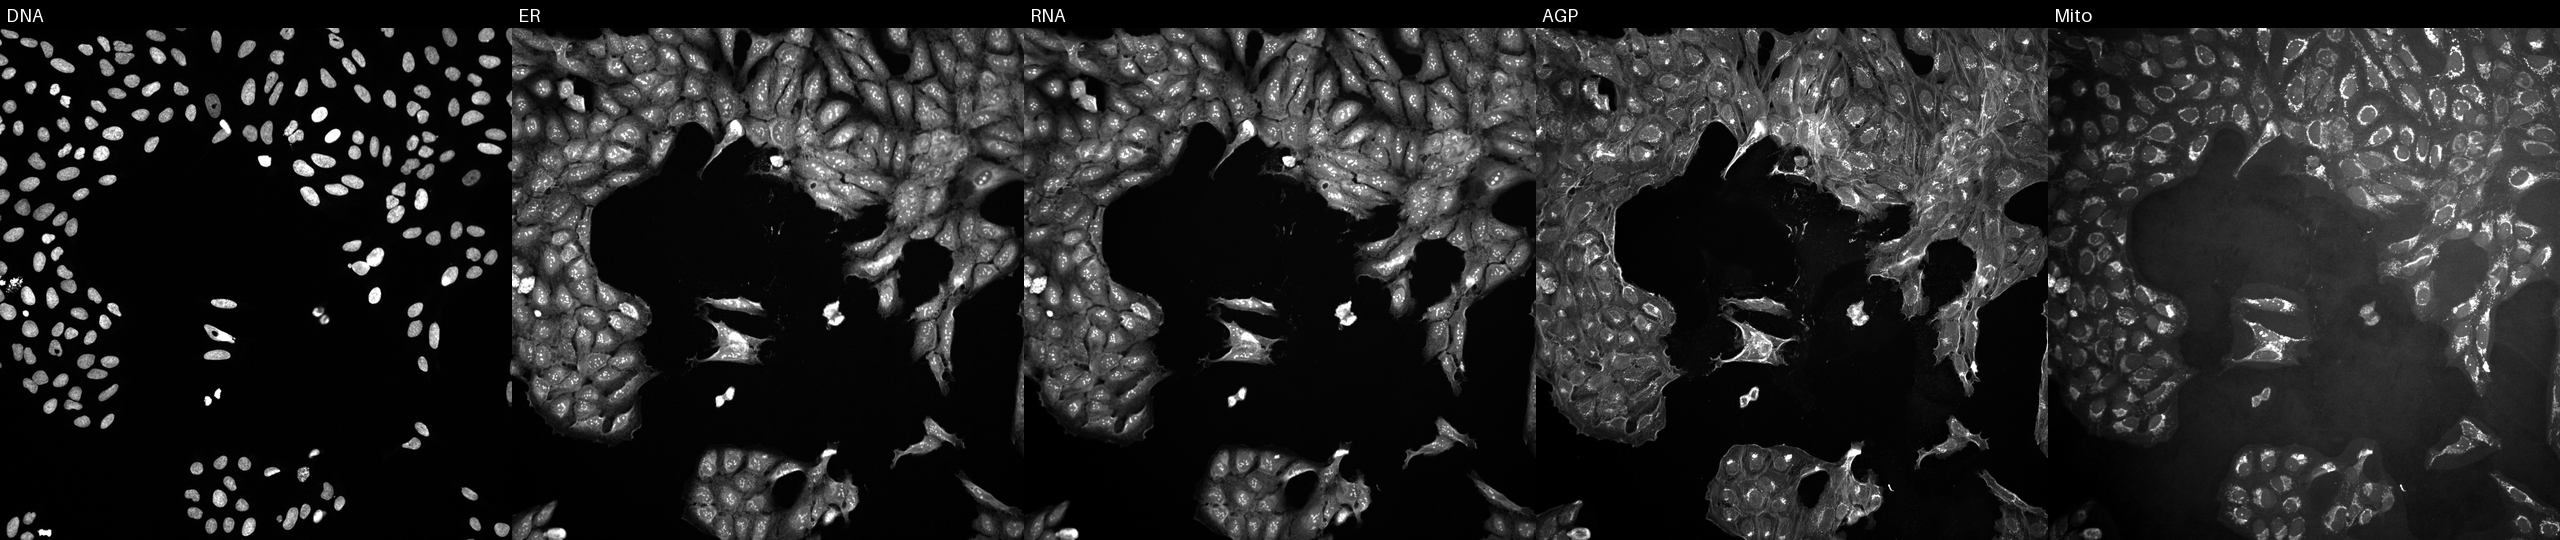
This image strip shows the five Cell Painting channels for a single field of U2OS cells perturbed with a small-molecule compound (InChIKey YEXGIVFSKSJWKJ-UHFFFAOYSA-N). Channels (left→right): DNA (nuclei); ER (endoplasmic reticulum); RNA (nucleoli and cytoplasmic RNA); AGP (actin cytoskeleton, Golgi, and plasma membrane); Mito (mitochondria). Source 10, plate Dest210531-152149, well D15.